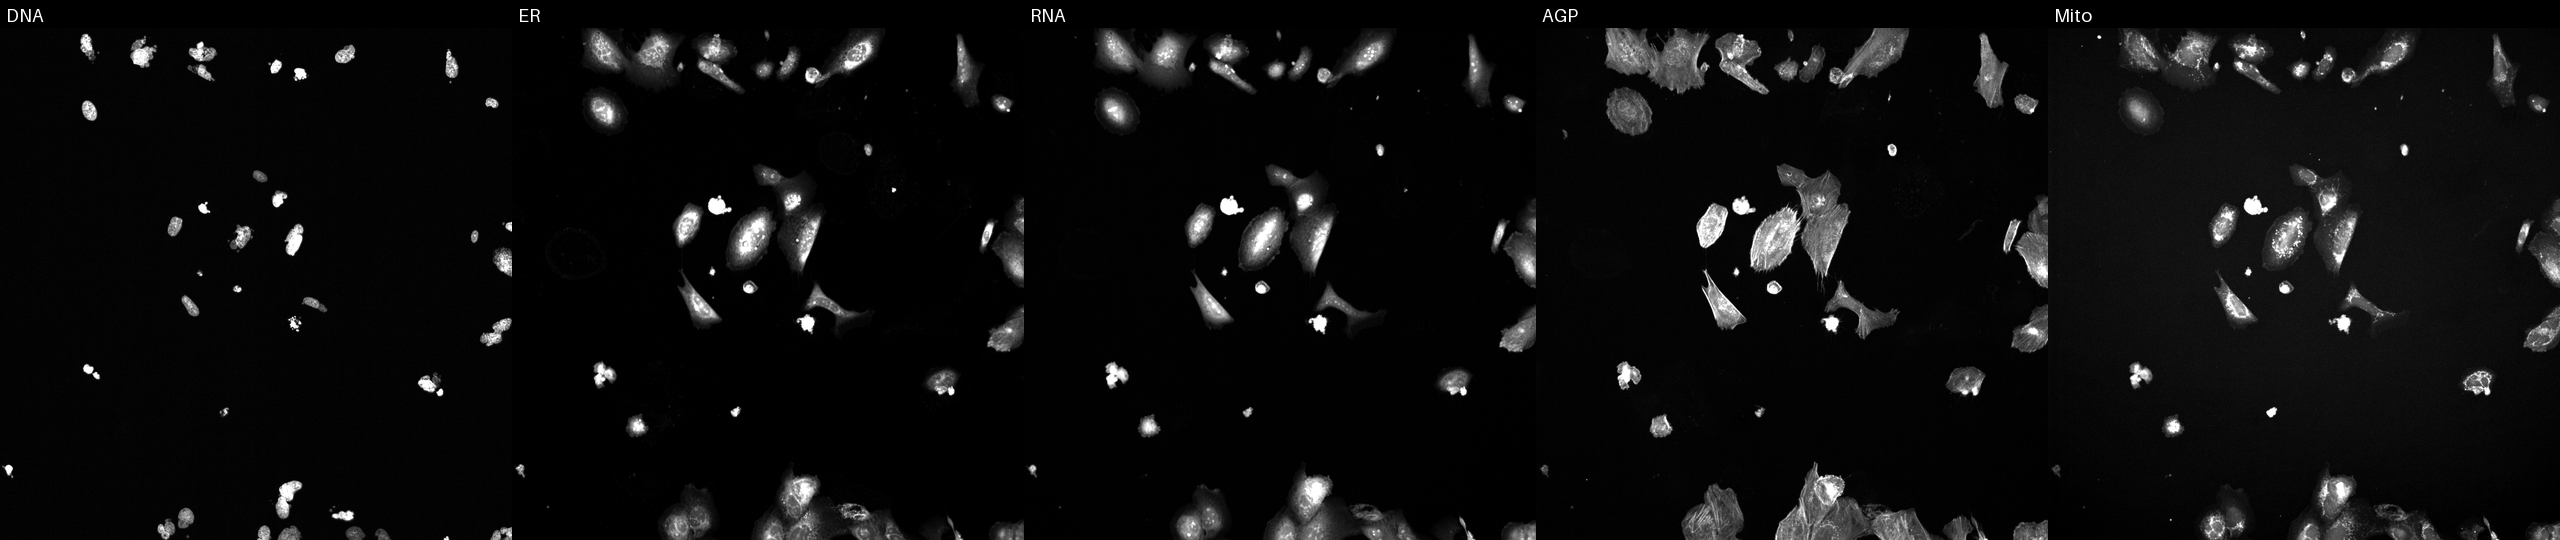
Panels show, left to right, DNA (nuclei); ER (endoplasmic reticulum); RNA (nucleoli and cytoplasmic RNA); AGP (actin cytoskeleton, Golgi, and plasma membrane); Mito (mitochondria). U2OS osteosarcoma cells treated with a small-molecule compound (InChIKey JOLJIIDDOBNFHW-UHFFFAOYSA-N). Cell Painting assay, JUMP-CP dataset. Source 6, plate 110000293093, well H01.